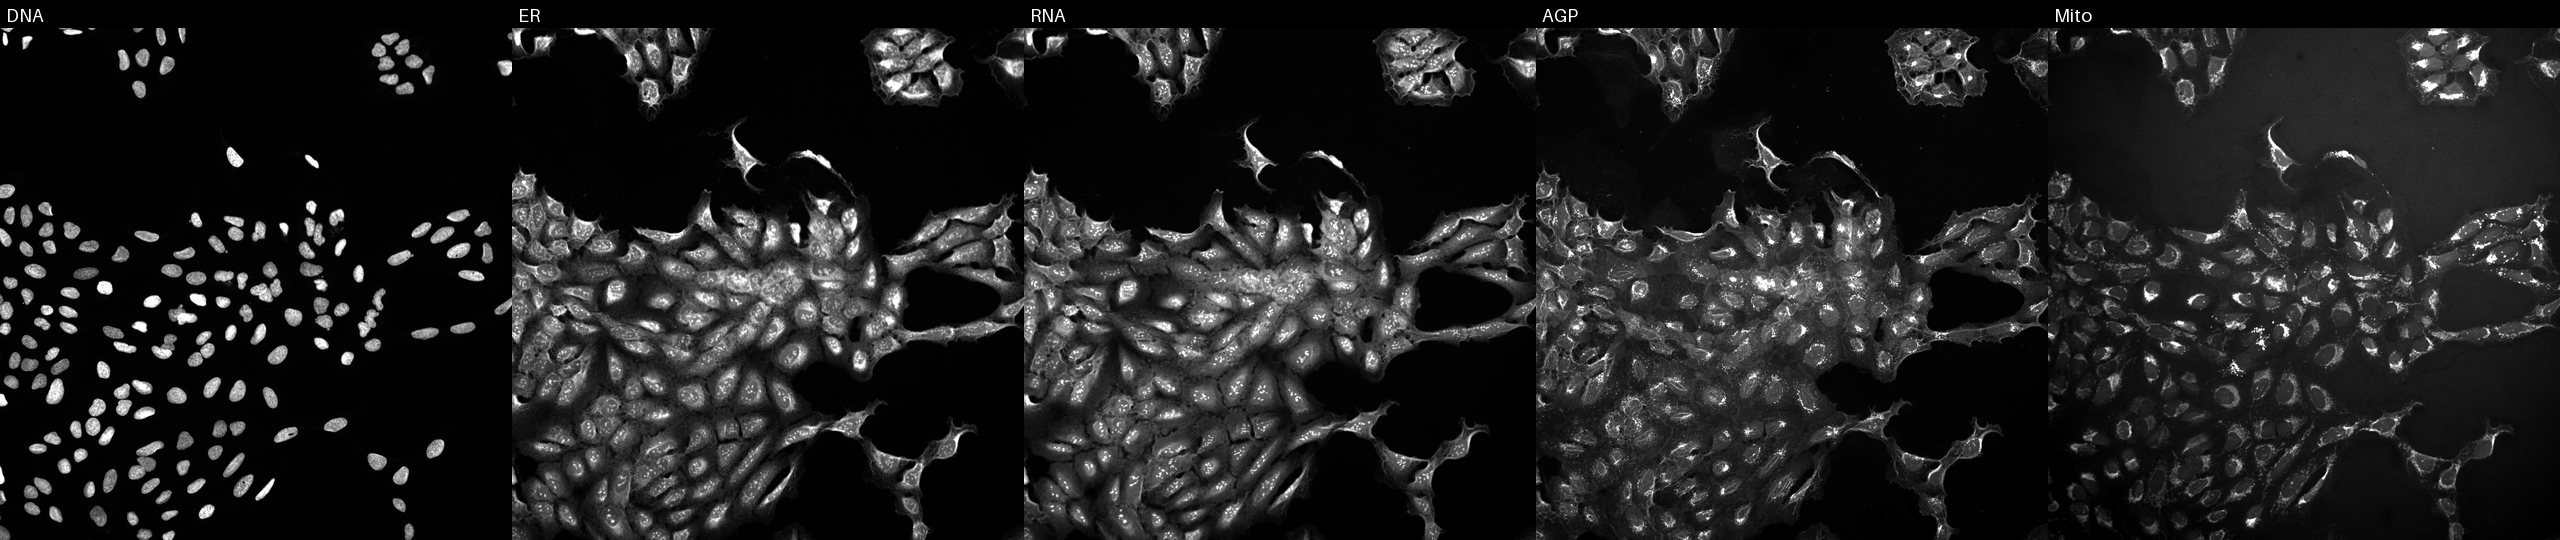
This image strip shows the five Cell Painting channels for a single field of U2OS cells treated with DMSO vehicle only (negative control) (JUMP id JCP2022_033924). From left to right: DNA (nuclei); ER (endoplasmic reticulum); RNA (nucleoli and cytoplasmic RNA); AGP (actin cytoskeleton, Golgi, and plasma membrane); Mito (mitochondria).